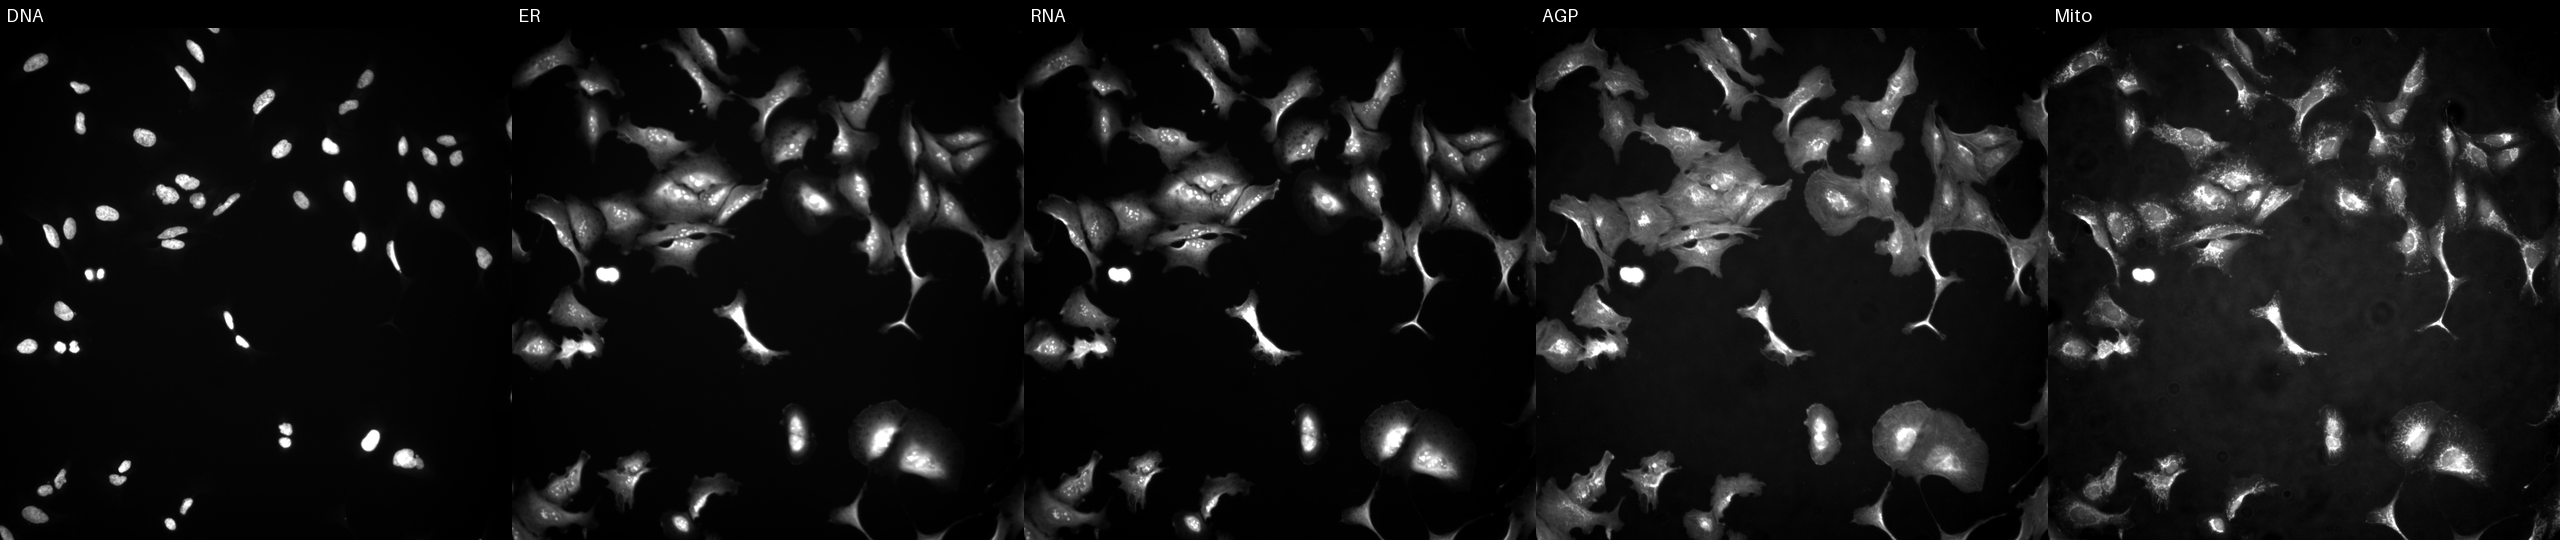
Panels show, left to right, DNA, ER, RNA, AGP, and Mito. U2OS osteosarcoma cells overexpressing CERS6 via ORF transduction (JUMP id JCP2022_912539). Cell Painting assay, JUMP-CP dataset.